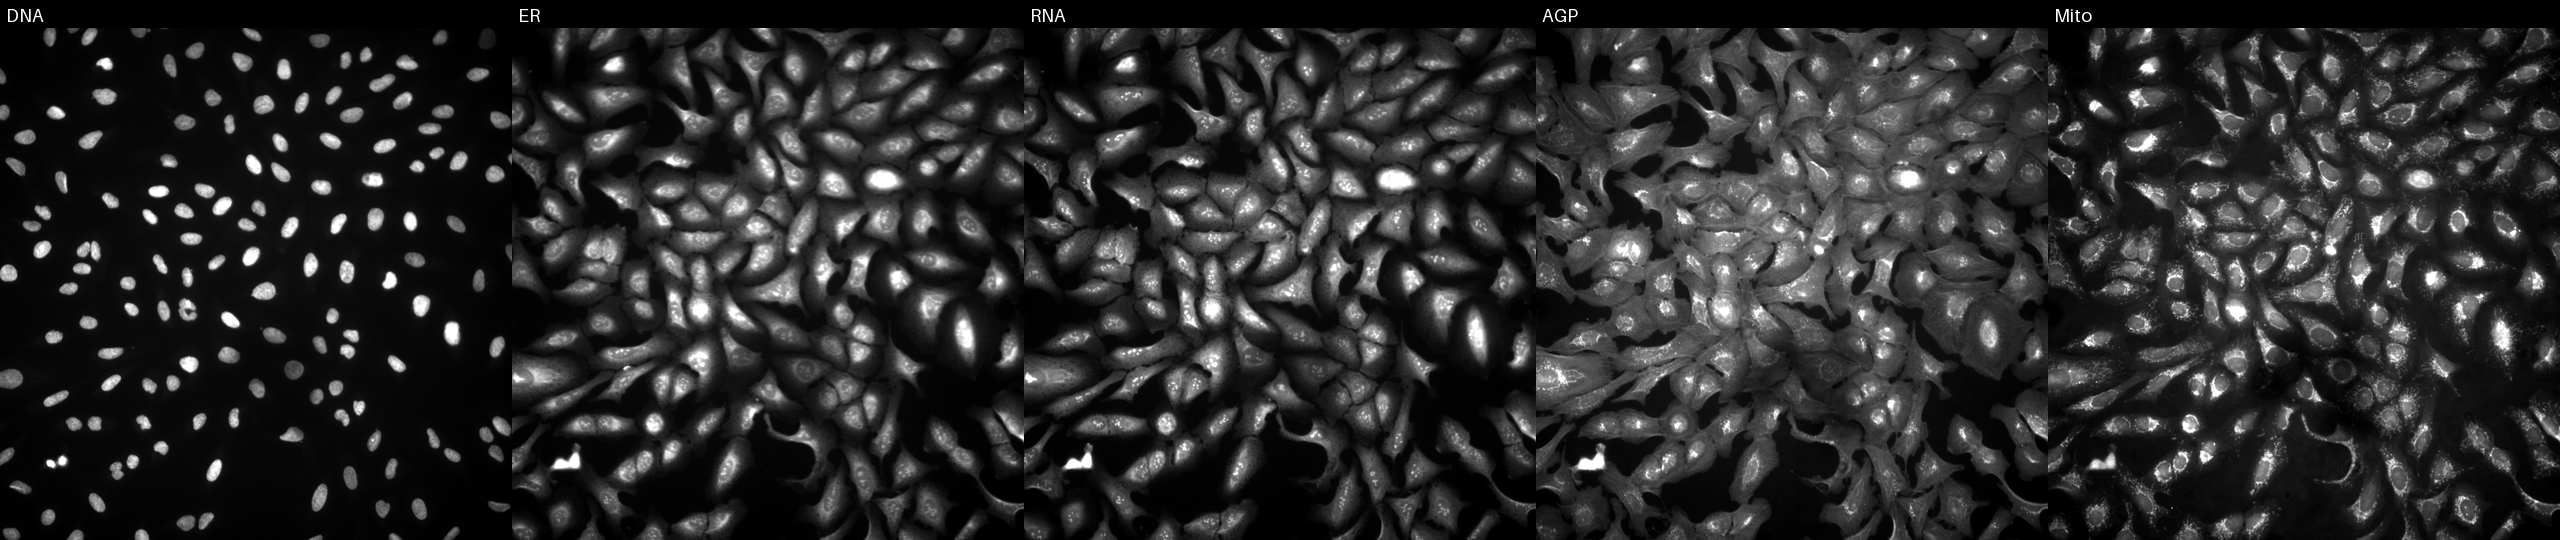
Panels show, left to right, DNA (nuclei); ER (endoplasmic reticulum); RNA (nucleoli and cytoplasmic RNA); AGP (actin cytoskeleton, Golgi, and plasma membrane); Mito (mitochondria). U2OS osteosarcoma cells overexpressing TRIM35 via ORF transduction (JUMP id JCP2022_910883). Cell Painting assay, JUMP-CP dataset. Source 4, plate BR00124790, well C09.